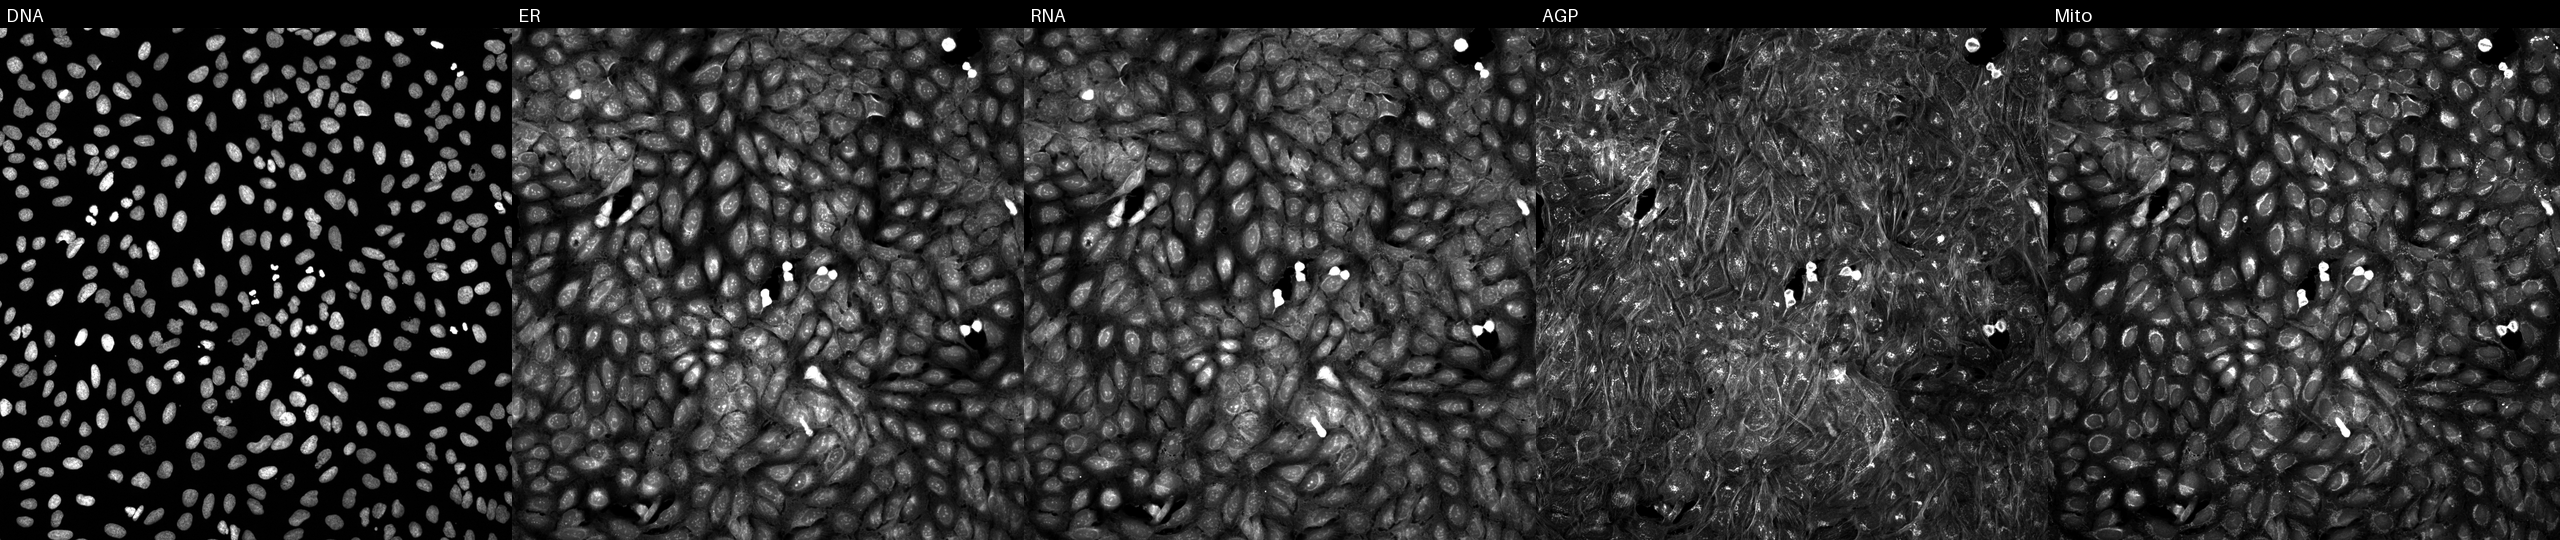
JUMP Cell Painting — COMPOUND plate. U2OS cells exposed to a small-molecule compound (InChIKey ZJFLLRHRVWFEOO-UHFFFAOYSA-N) (JUMP id JCP2022_113675). Channels (left→right): DNA, ER, RNA, AGP, and Mito. Source 5, plate APTJUM106, well E06.